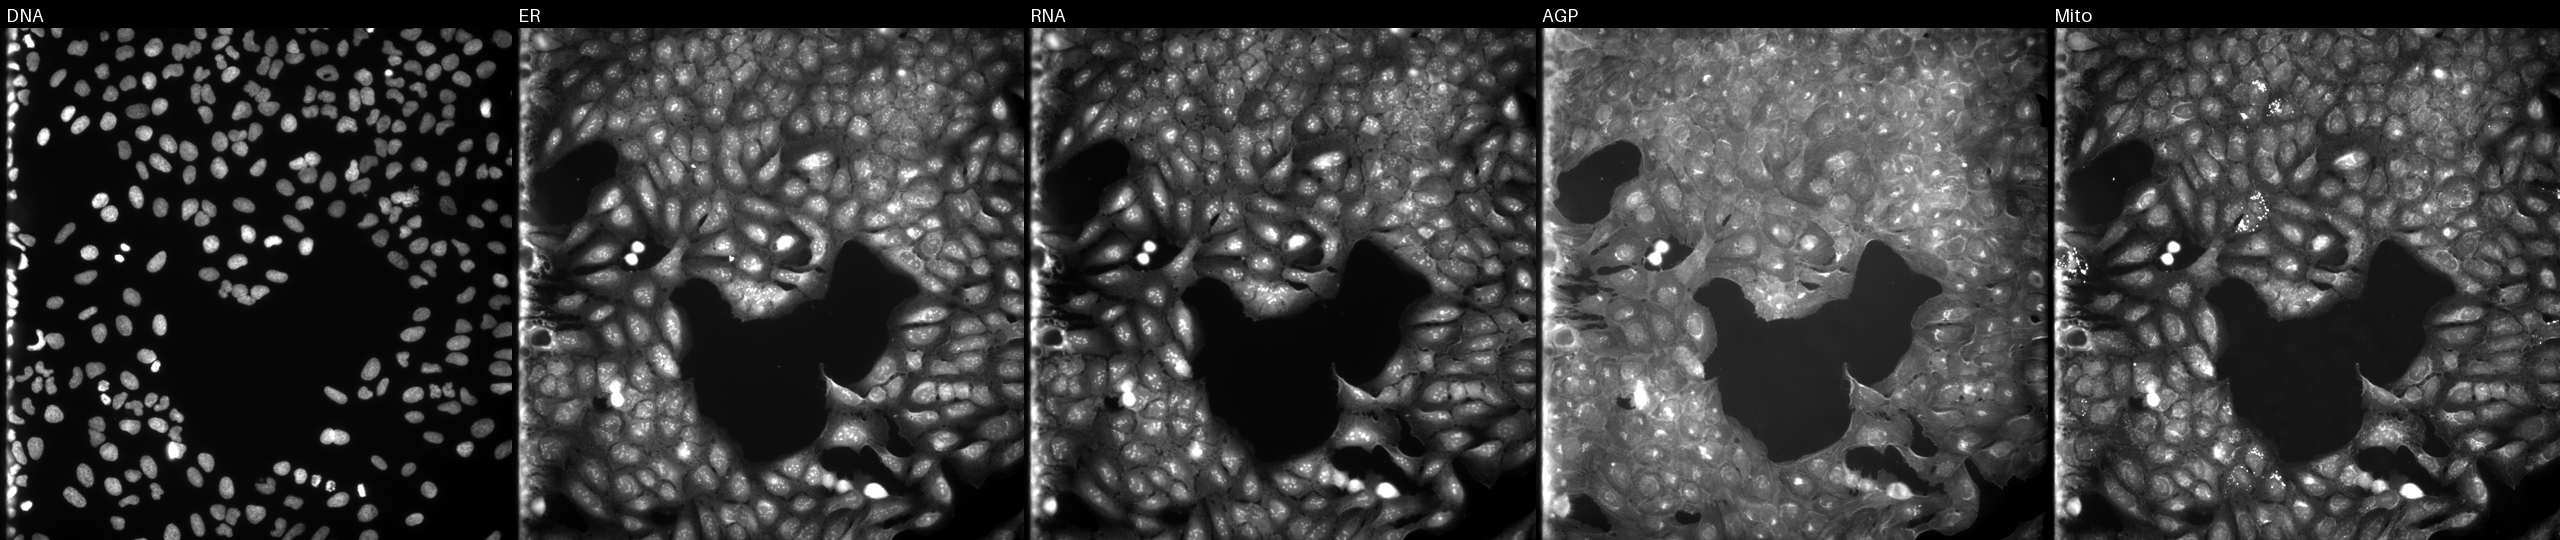
This image strip shows the five Cell Painting channels for a single field of U2OS cells treated with a small-molecule compound (InChIKey WRESDJFYJKVBCD-UHFFFAOYSA-N) (JUMP id JCP2022_100632). Panels show, left to right, Hoechst 33342, concanavalin A, SYTO 14, phalloidin and WGA, MitoTracker.